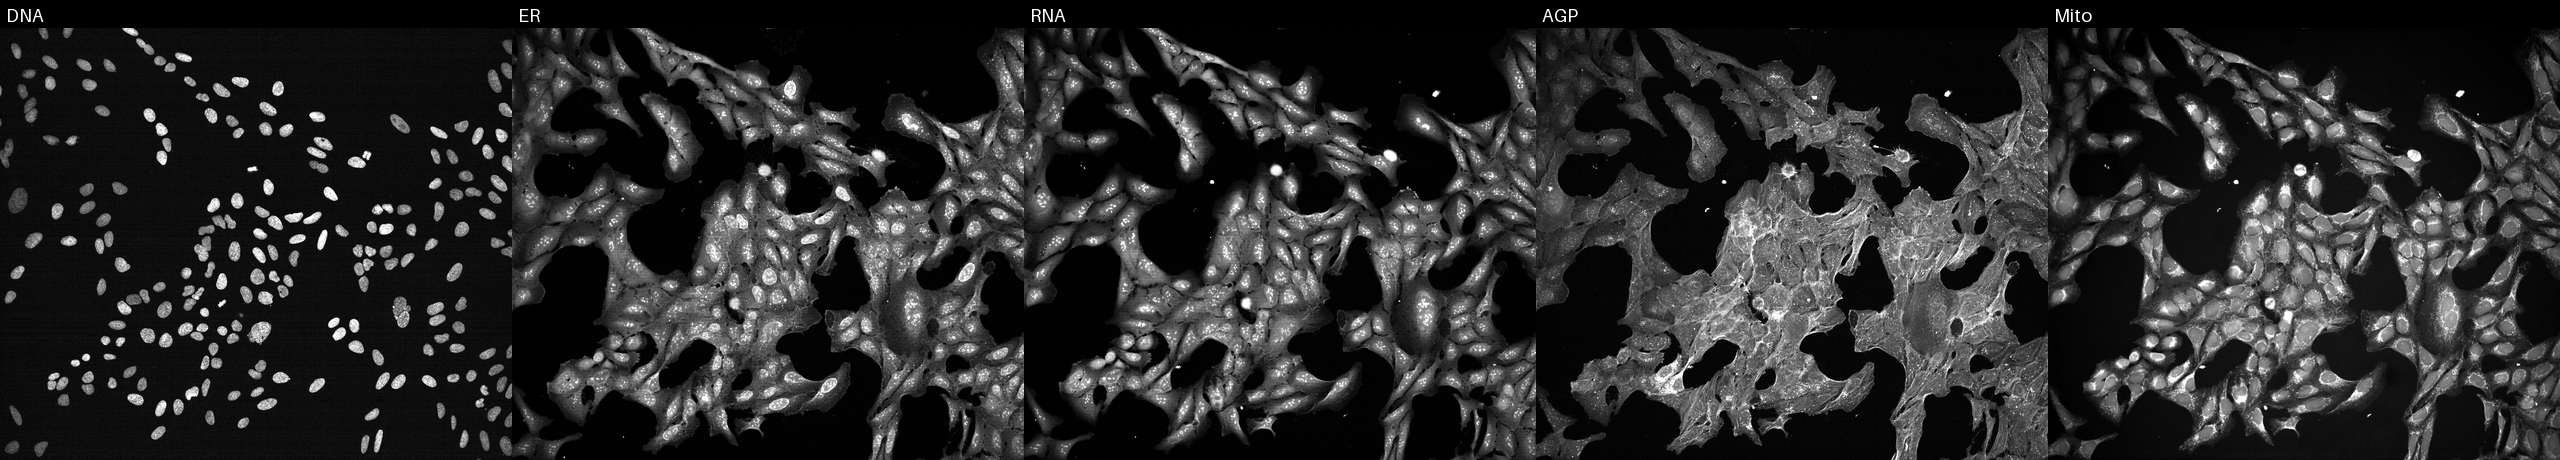
High-content fluorescence microscopy (Cell Painting). Cell line: U2OS. Perturbation: treated with dexamethasone (positive-control compound) (JUMP id JCP2022_025848). From left to right: DNA (nuclei); ER (endoplasmic reticulum); RNA (nucleoli and cytoplasmic RNA); AGP (actin cytoskeleton, Golgi, and plasma membrane); Mito (mitochondria).